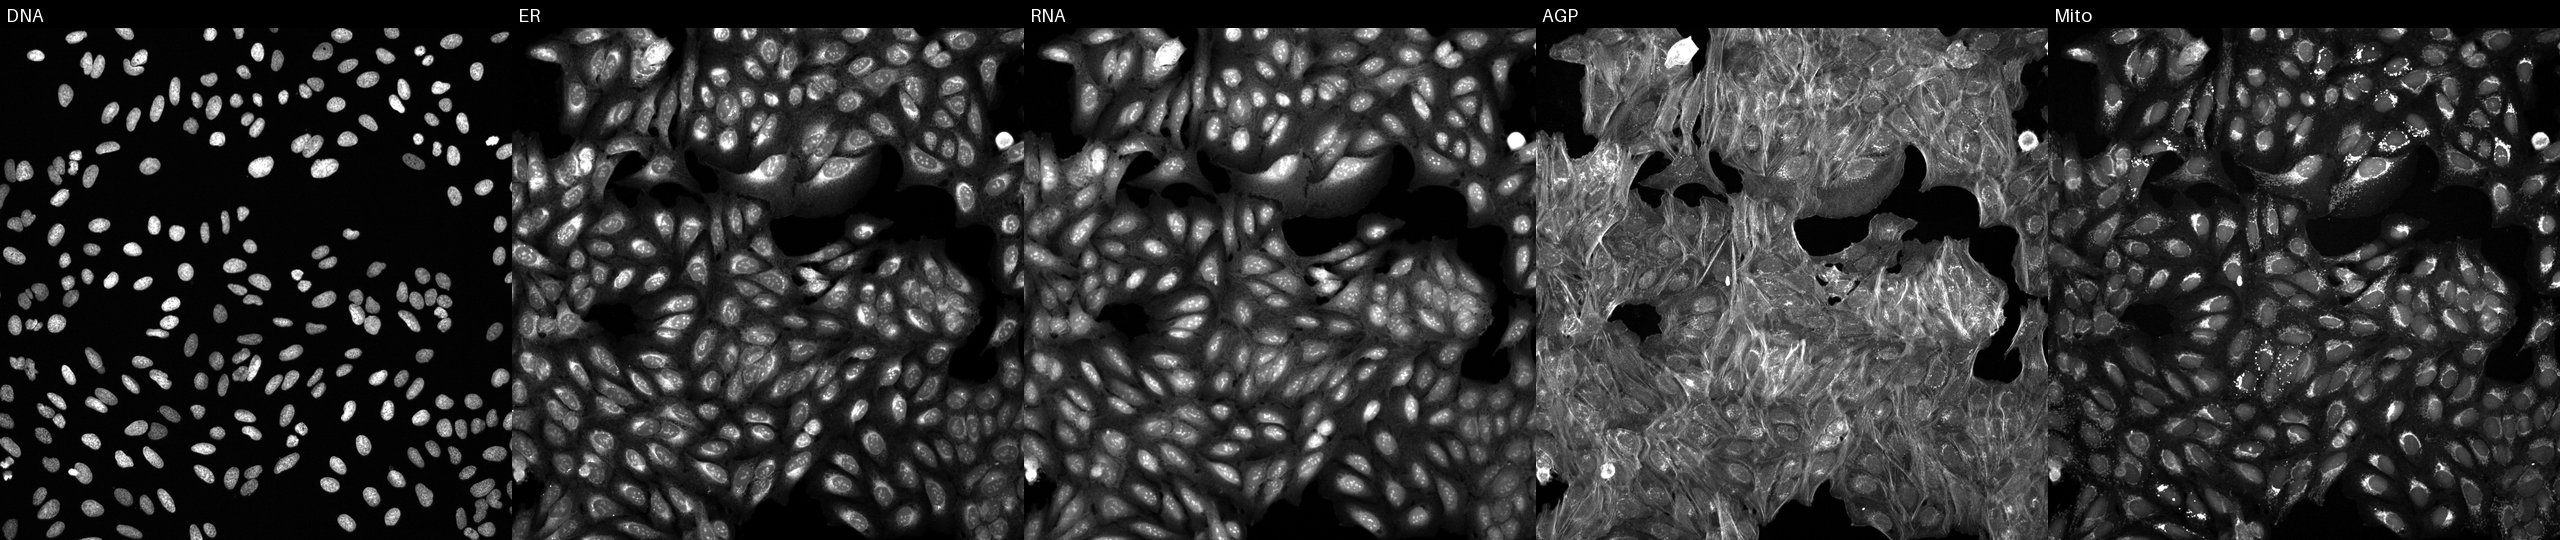
Panels show, left to right, DNA (nuclei); ER (endoplasmic reticulum); RNA (nucleoli and cytoplasmic RNA); AGP (actin cytoskeleton, Golgi, and plasma membrane); Mito (mitochondria). U2OS osteosarcoma cells perturbed with a small-molecule compound (InChIKey NQDJXKOVJZTUJA-UHFFFAOYSA-N) [SMILES: Cc1ccnc2c1NC(=O)c1cccnc1N2C1CC1] (JUMP id JCP2022_060649). Cell Painting assay, JUMP-CP dataset. Source 6, plate 110000294901, well A19.